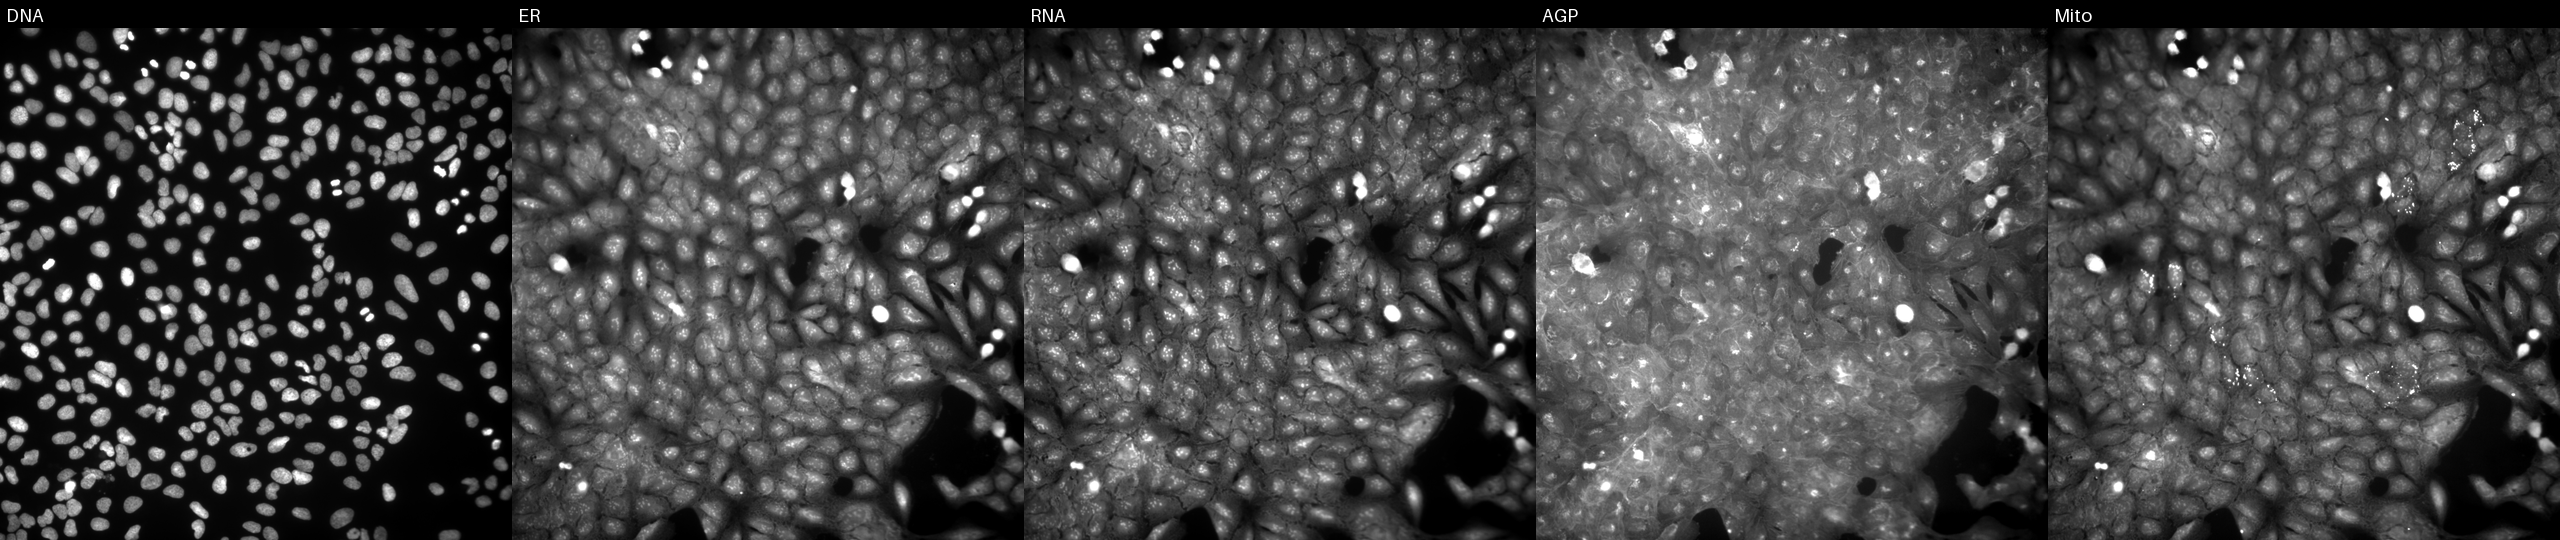
Five-channel Cell Painting image of U2OS cells perturbed with a small-molecule compound. From left to right: Hoechst 33342, concanavalin A, SYTO 14, phalloidin and WGA, MitoTracker. Source 9, plate GR00003381, well W42.